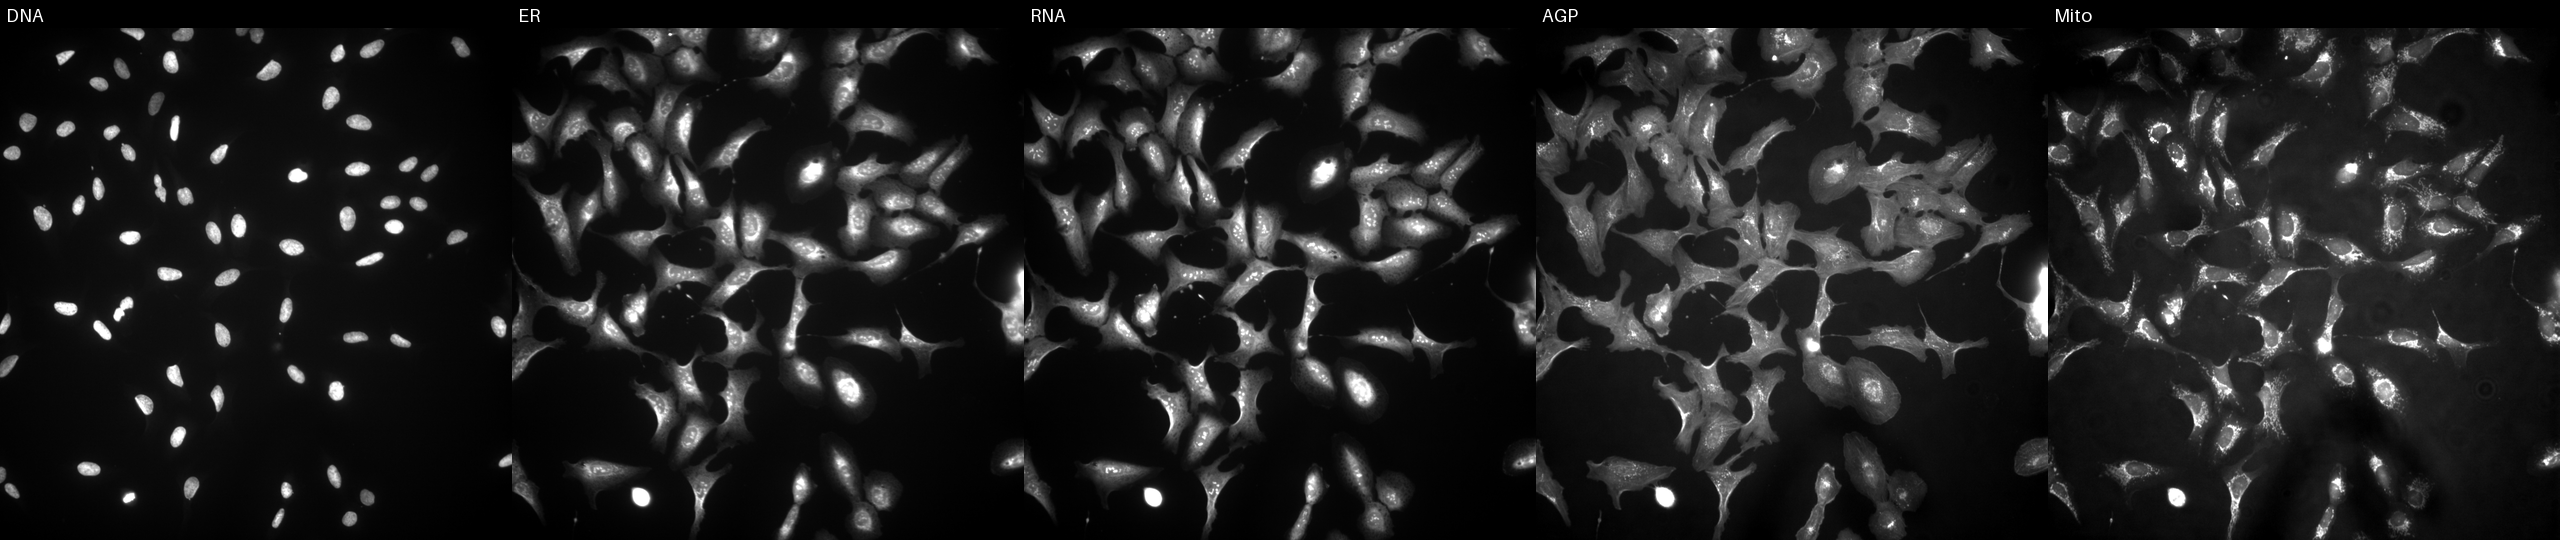
Five-channel Cell Painting image of U2OS cells in an empty control well (no perturbation). Panels show, left to right, DNA, ER, RNA, AGP, and Mito.